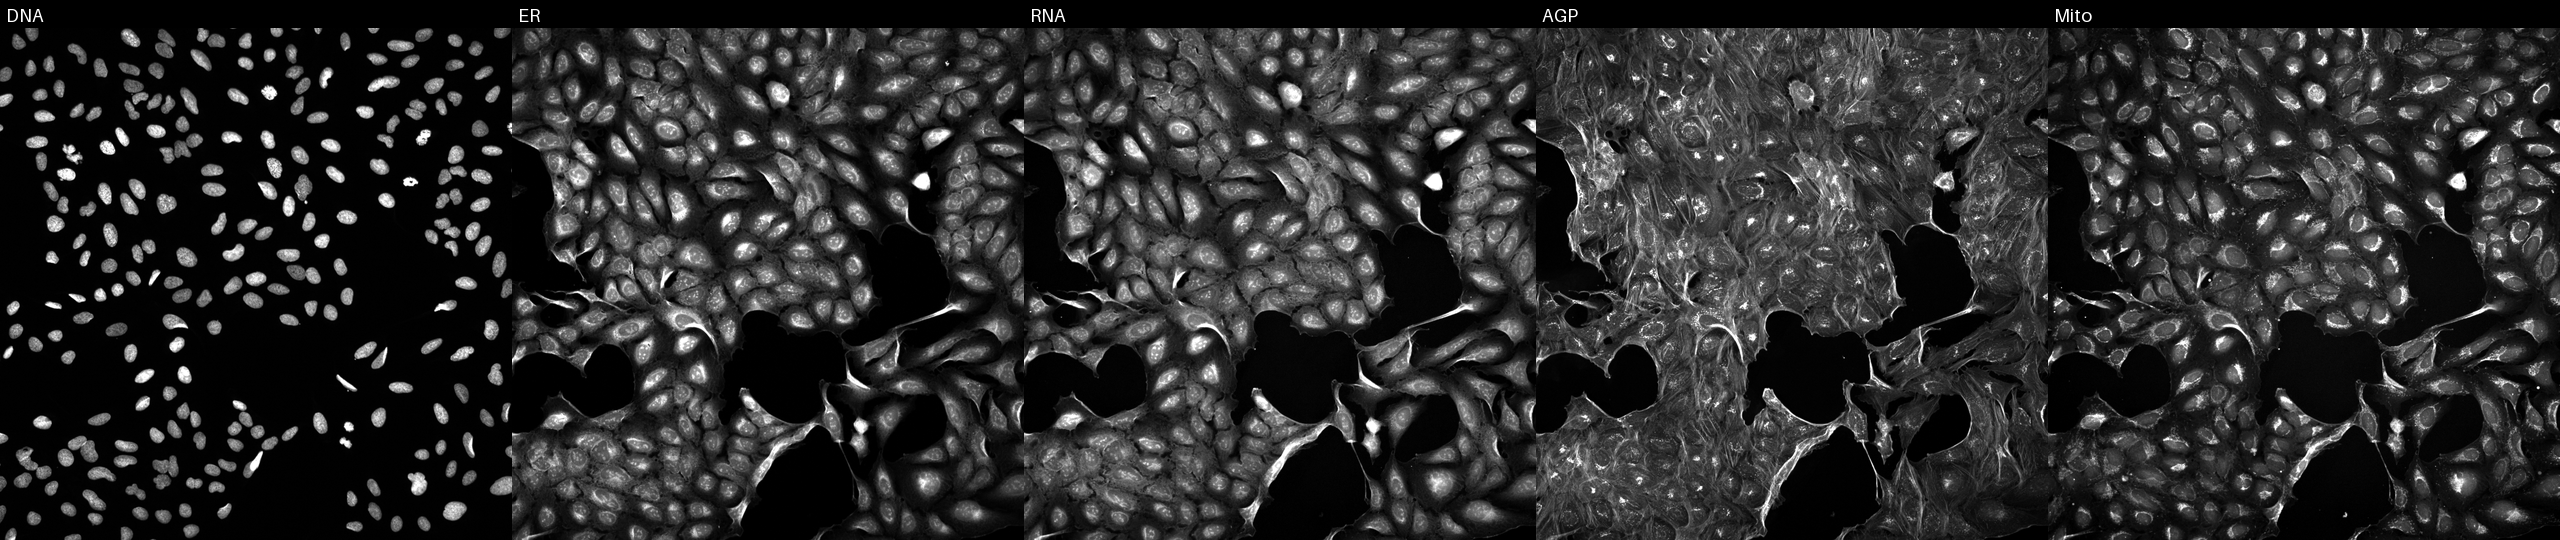
JUMP Cell Painting — TARGET2 plate. U2OS cells treated with a small-molecule compound (JUMP id JCP2022_007419). Panels show, left to right, Hoechst 33342, concanavalin A, SYTO 14, phalloidin and WGA, MitoTracker.